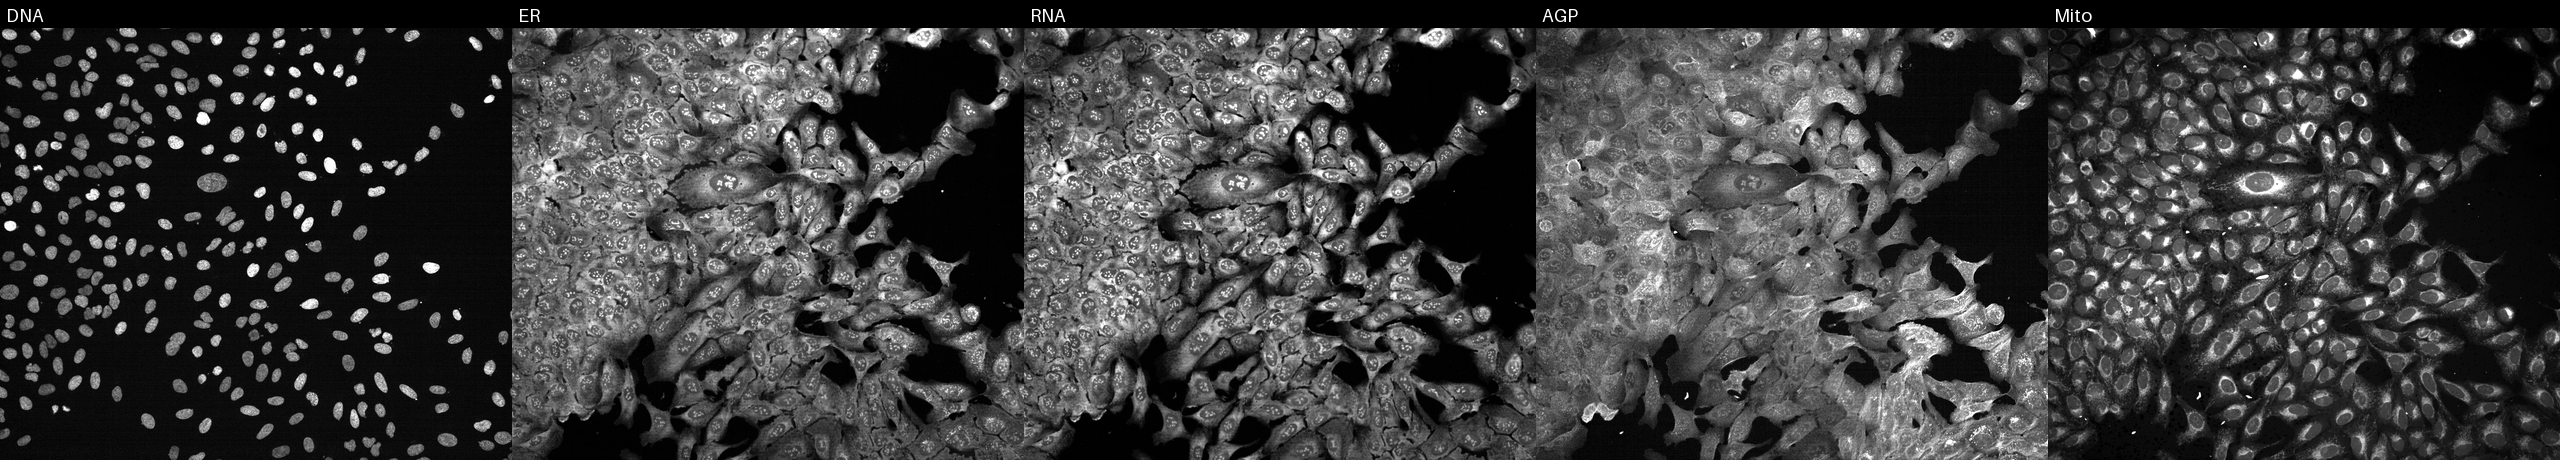
U2OS cells, Cell Painting assay, following CRISPR knockout of CA10 (JUMP id JCP2022_800972). From left to right: DNA, ER, RNA, AGP, and Mito. Each panel is percentile-stretched 16-bit fluorescence.